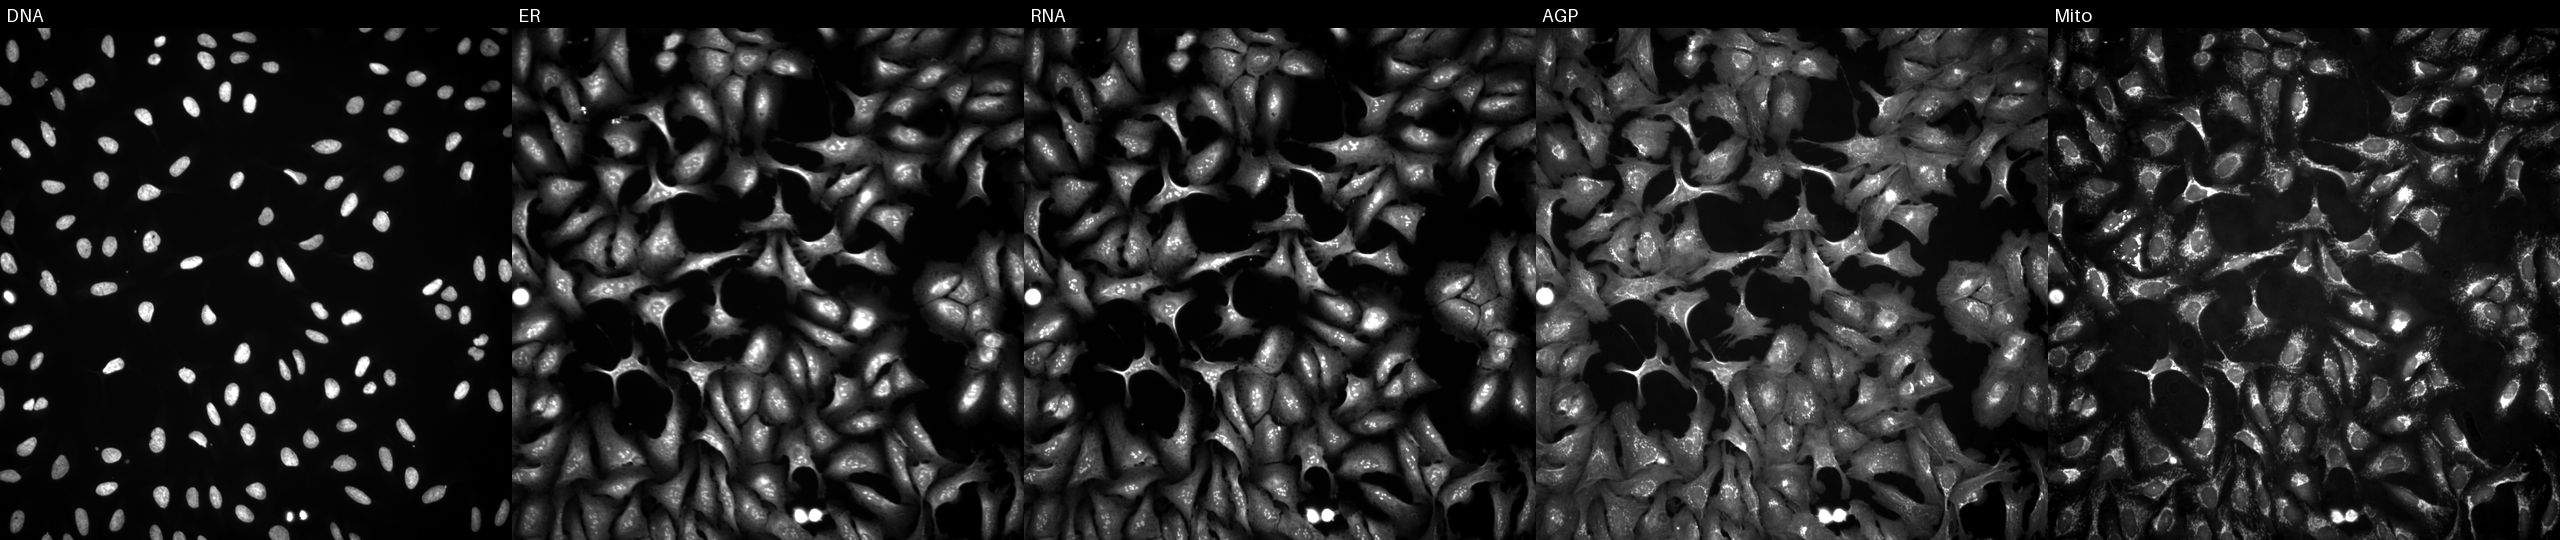
This image strip shows the five Cell Painting channels for a single field of U2OS cells overexpressing MRPL14 via ORF transduction (JUMP id JCP2022_903737). From left to right: DNA (nuclei); ER (endoplasmic reticulum); RNA (nucleoli and cytoplasmic RNA); AGP (actin cytoskeleton, Golgi, and plasma membrane); Mito (mitochondria).